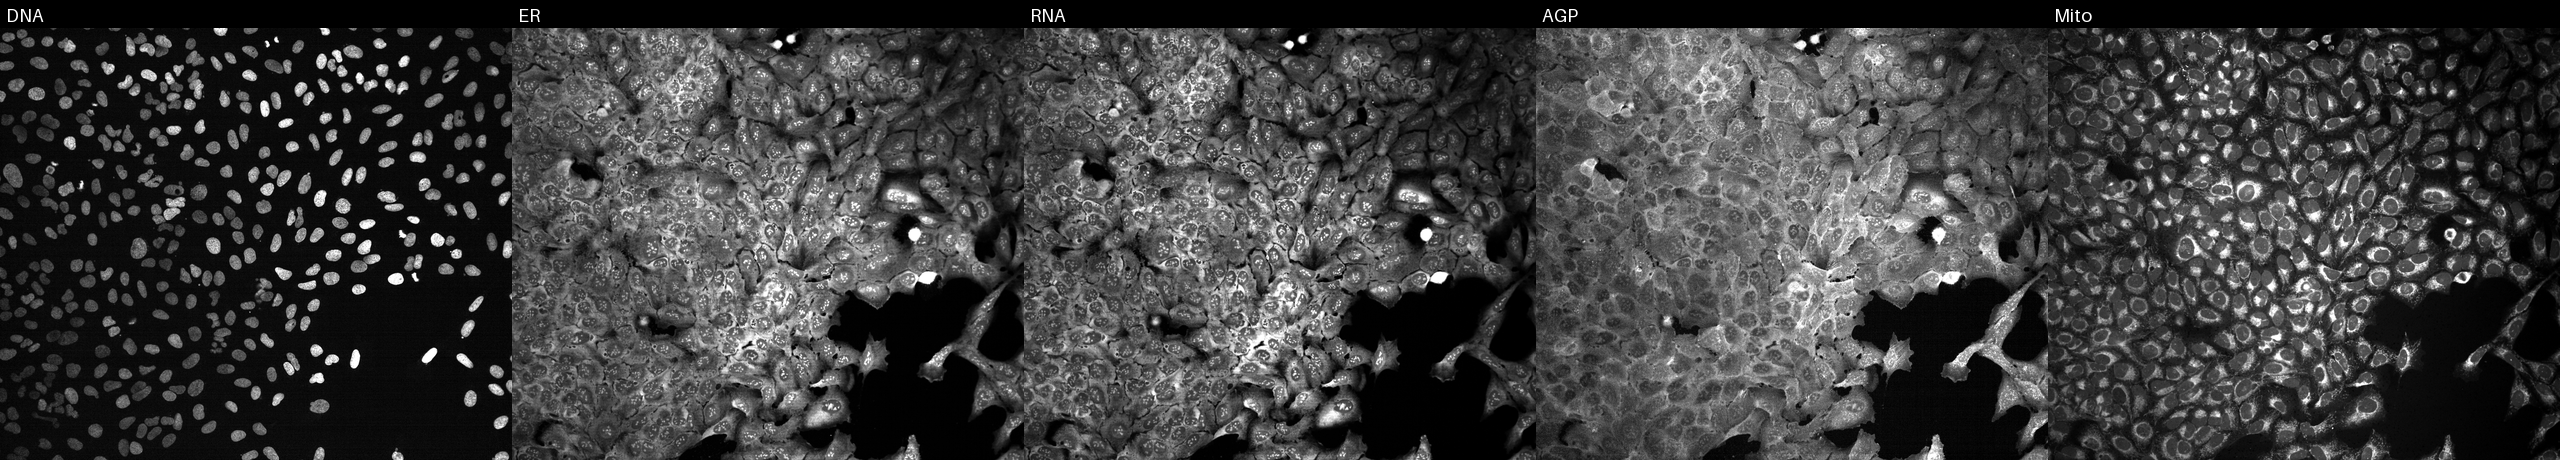
This image strip shows the five Cell Painting channels for a single field of U2OS cells following CRISPR knockout of PRDX1 (JUMP id JCP2022_805498). From left to right: DNA (nuclei); ER (endoplasmic reticulum); RNA (nucleoli and cytoplasmic RNA); AGP (actin cytoskeleton, Golgi, and plasma membrane); Mito (mitochondria). Source 13, plate CP-CC9-R3-01, well L04.